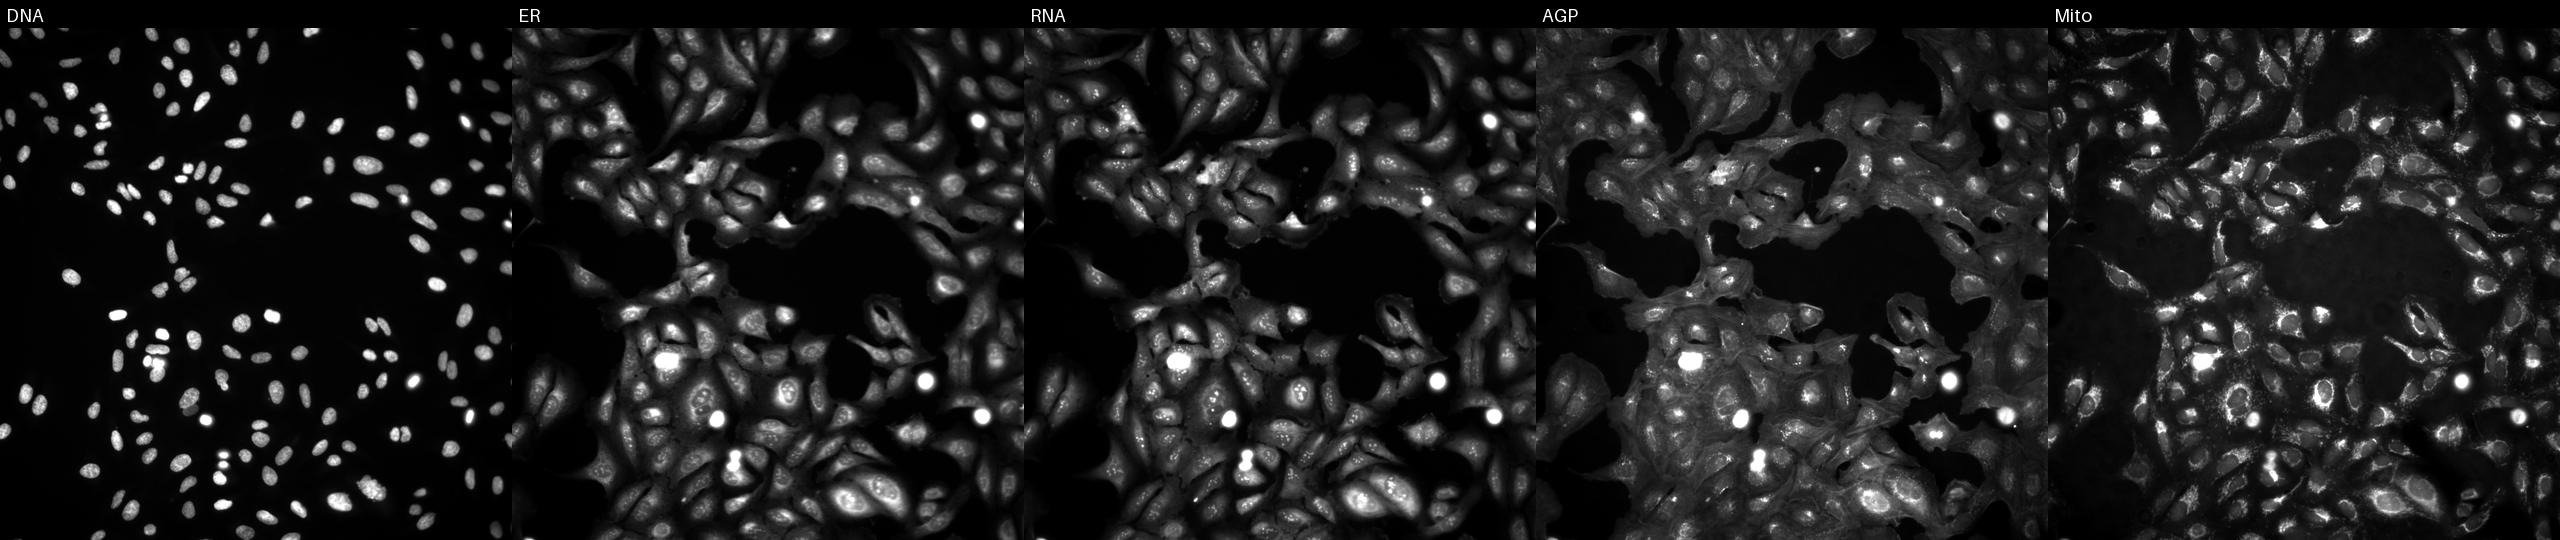
Channels (left→right): Hoechst 33342, concanavalin A, SYTO 14, phalloidin and WGA, MitoTracker. U2OS osteosarcoma cells untreated (empty-well control). Cell Painting assay, JUMP-CP dataset.